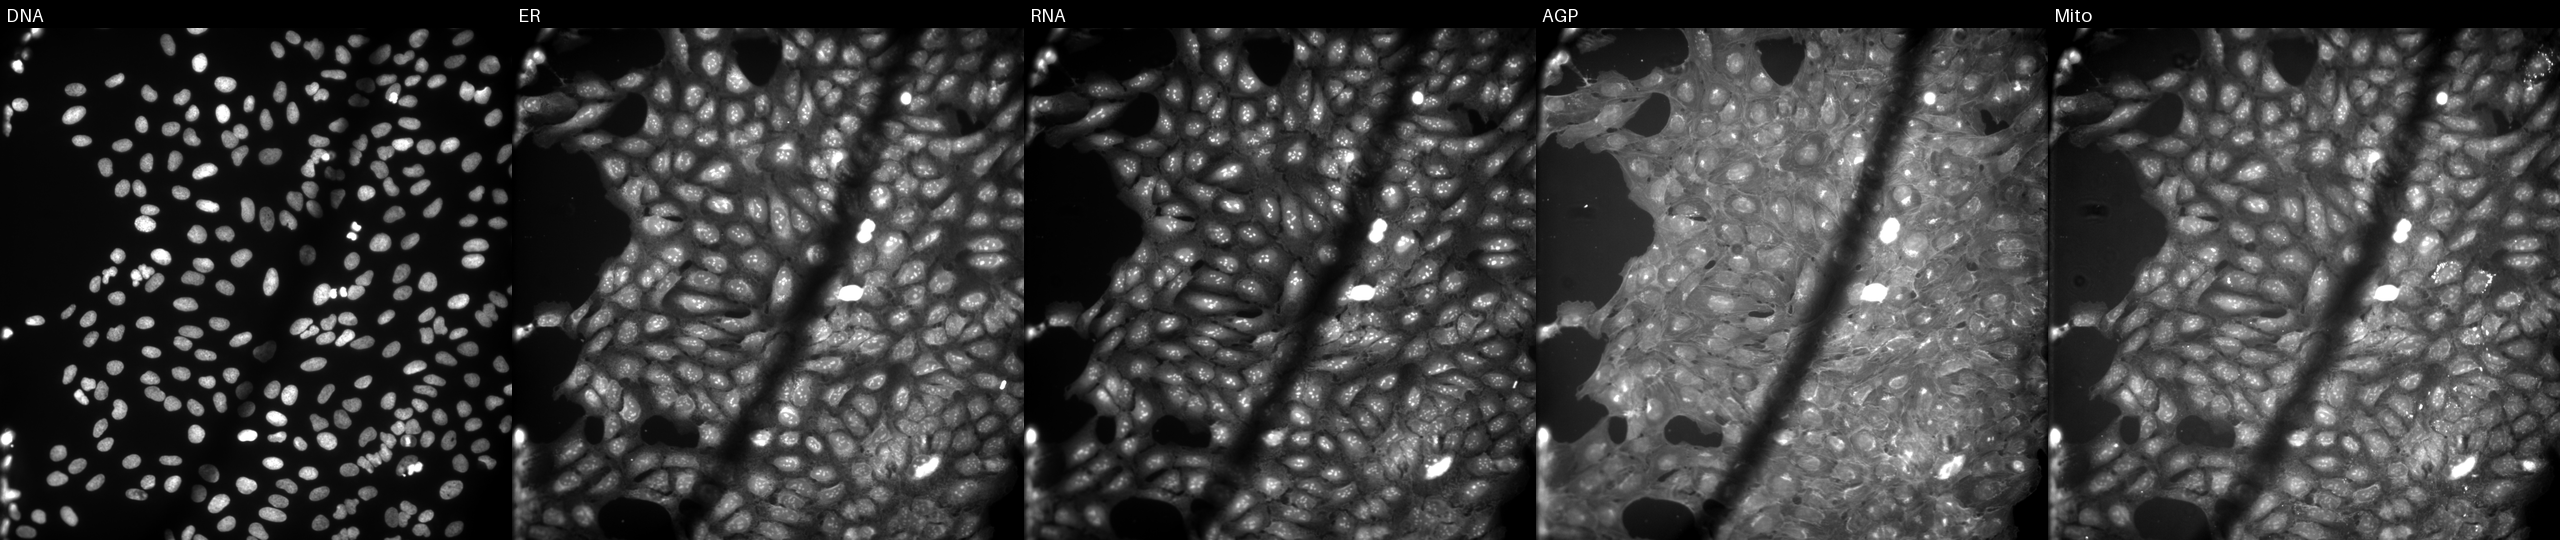
This image strip shows the five Cell Painting channels for a single field of U2OS cells treated with TC-S-7004 (positive-control compound). Panels show, left to right, Hoechst 33342, concanavalin A, SYTO 14, phalloidin and WGA, MitoTracker.